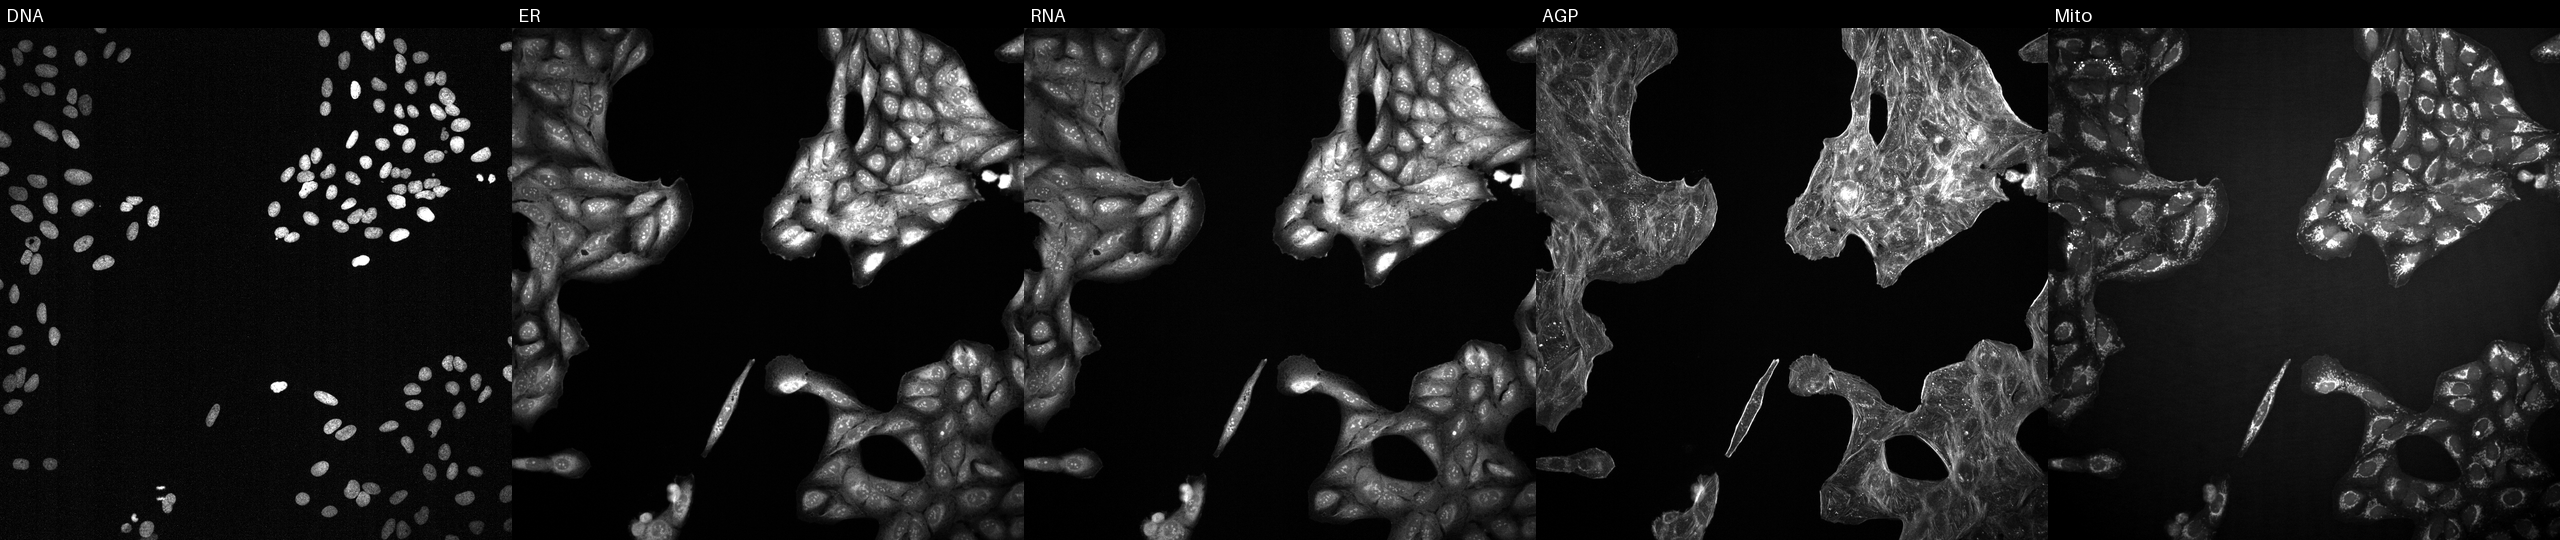
This image strip shows the five Cell Painting channels for a single field of U2OS cells treated with a small-molecule compound (InChIKey QWJOPXDAQCDRRM-UHFFFAOYSA-N). The five panels, left to right, show DNA, ER, RNA, AGP, and Mito.